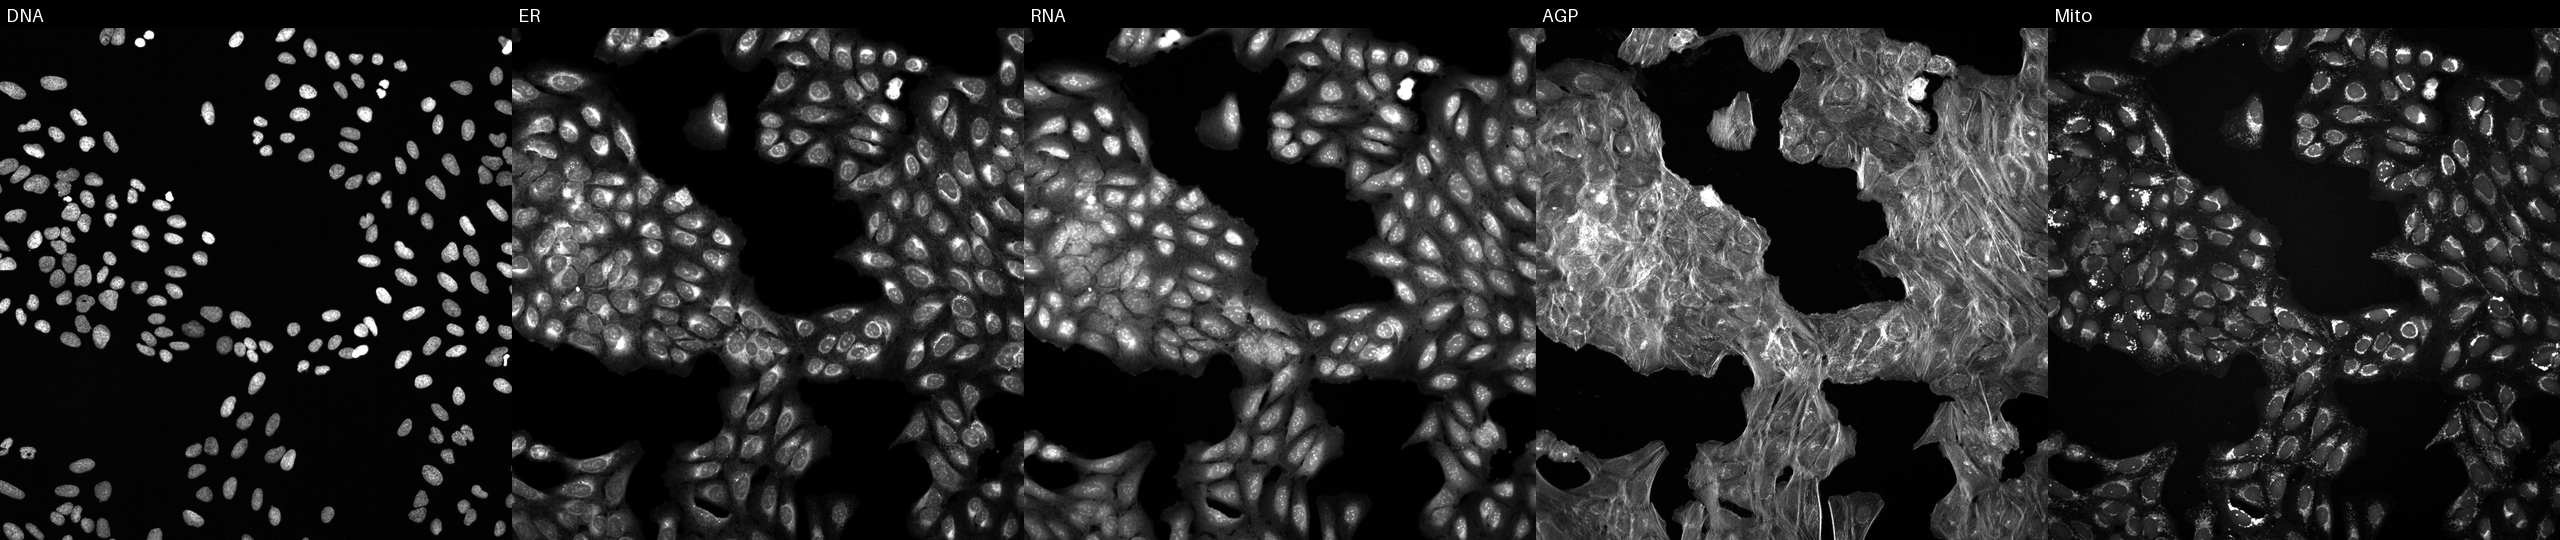
This image strip shows the five Cell Painting channels for a single field of U2OS cells perturbed with a small-molecule compound (JUMP id JCP2022_036755). The five panels, left to right, show DNA (nuclei); ER (endoplasmic reticulum); RNA (nucleoli and cytoplasmic RNA); AGP (actin cytoskeleton, Golgi, and plasma membrane); Mito (mitochondria).